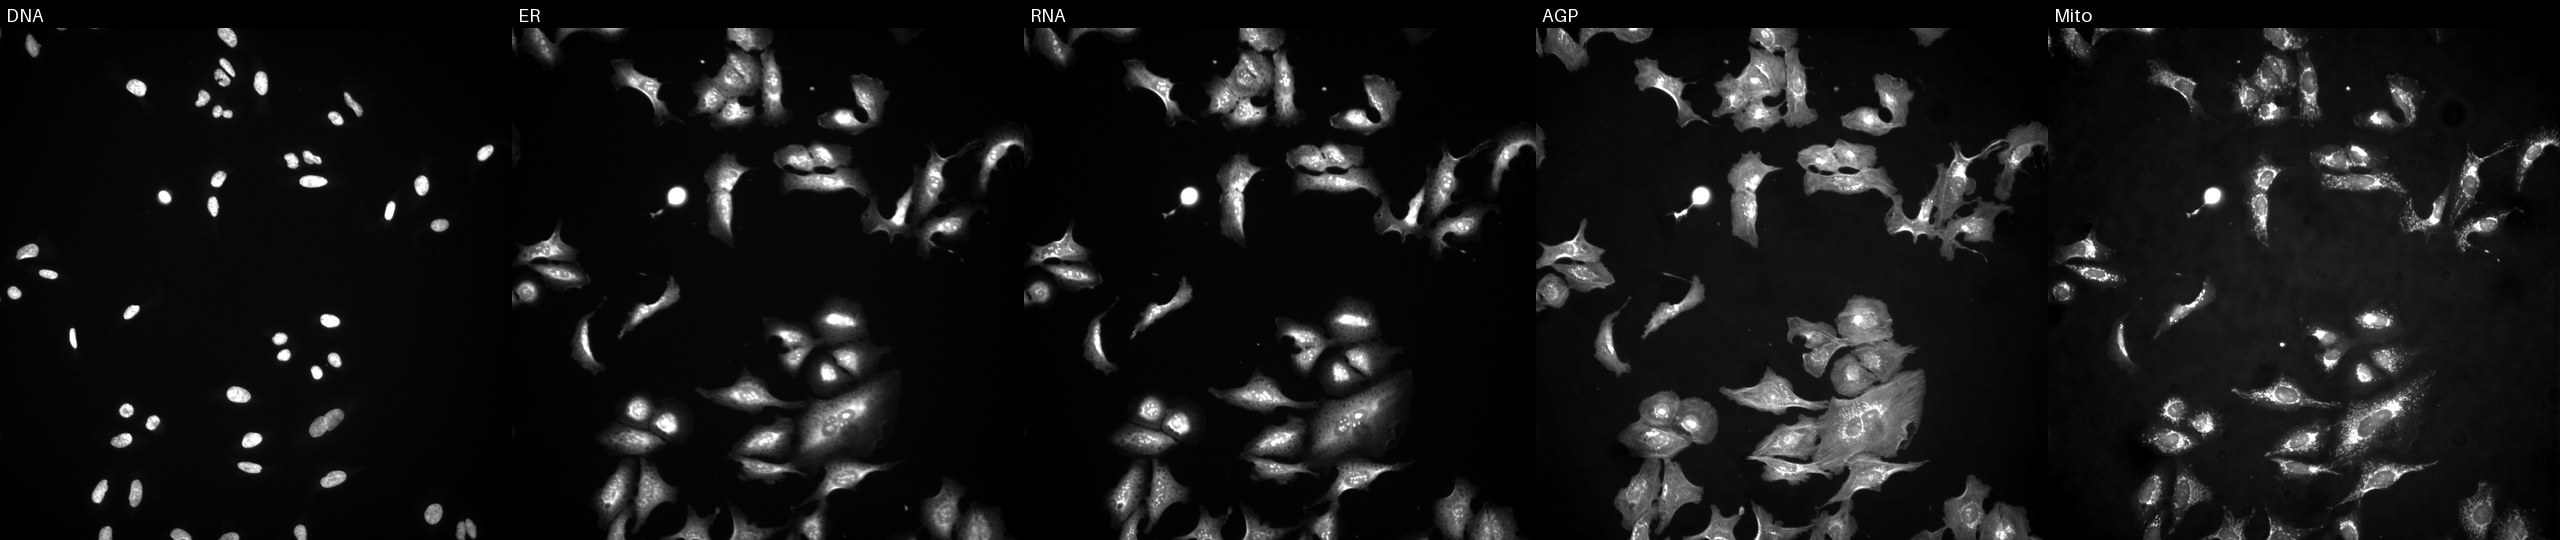
Five-channel Cell Painting image of U2OS cells transduced with an ORF construct for RAB8B (JUMP id JCP2022_903171). From left to right: DNA (nuclei); ER (endoplasmic reticulum); RNA (nucleoli and cytoplasmic RNA); AGP (actin cytoskeleton, Golgi, and plasma membrane); Mito (mitochondria).